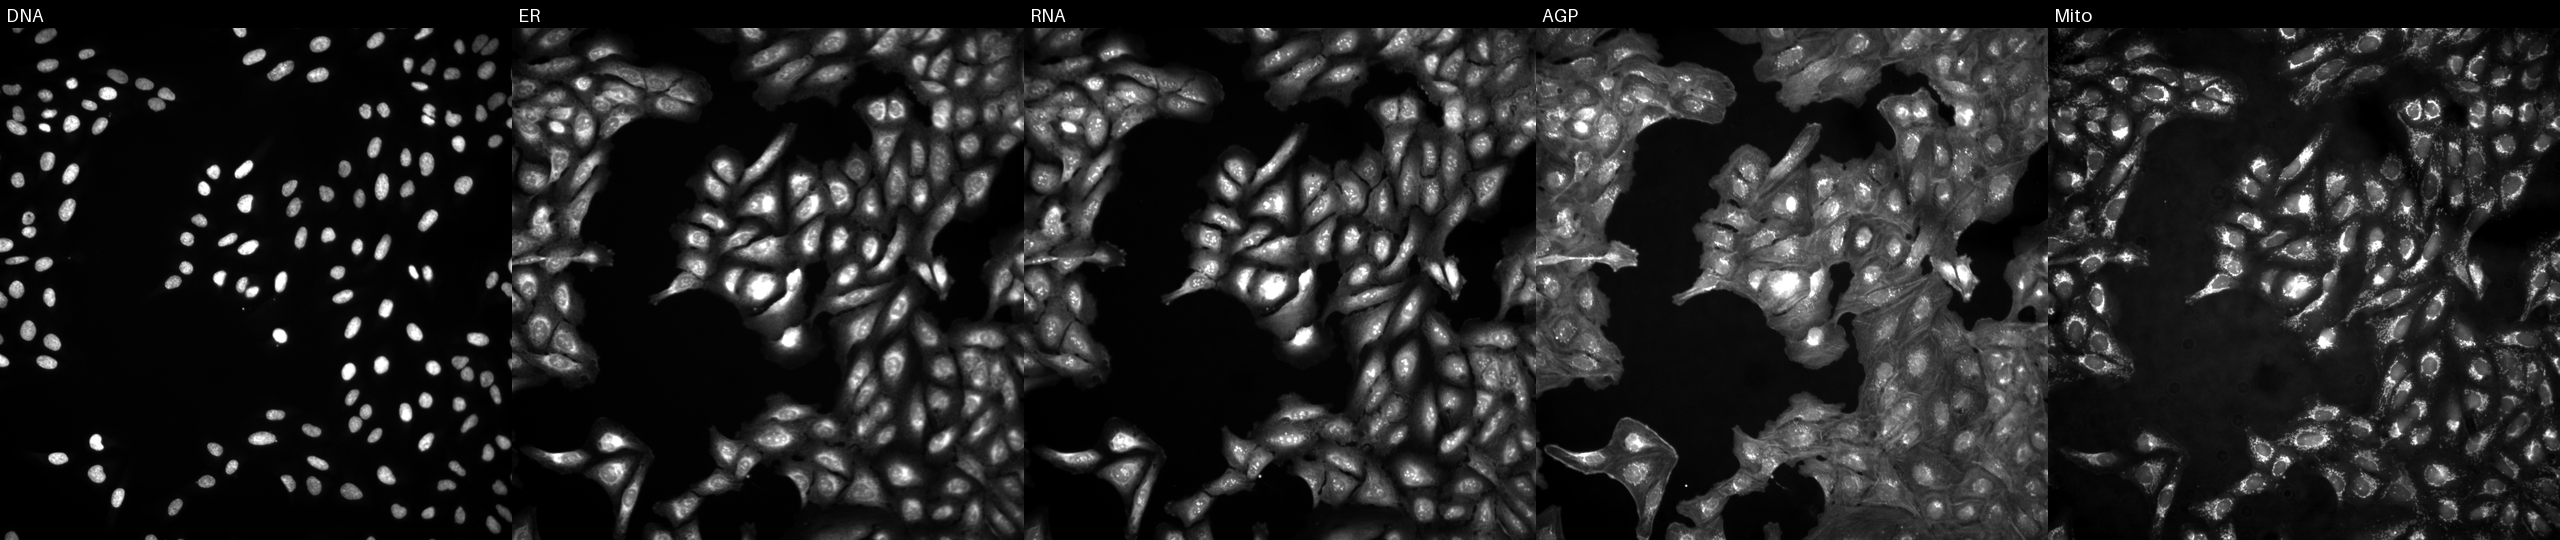
This image strip shows the five Cell Painting channels for a single field of U2OS cells in an empty control well (no perturbation). Channels (left→right): DNA, ER, RNA, AGP, and Mito.